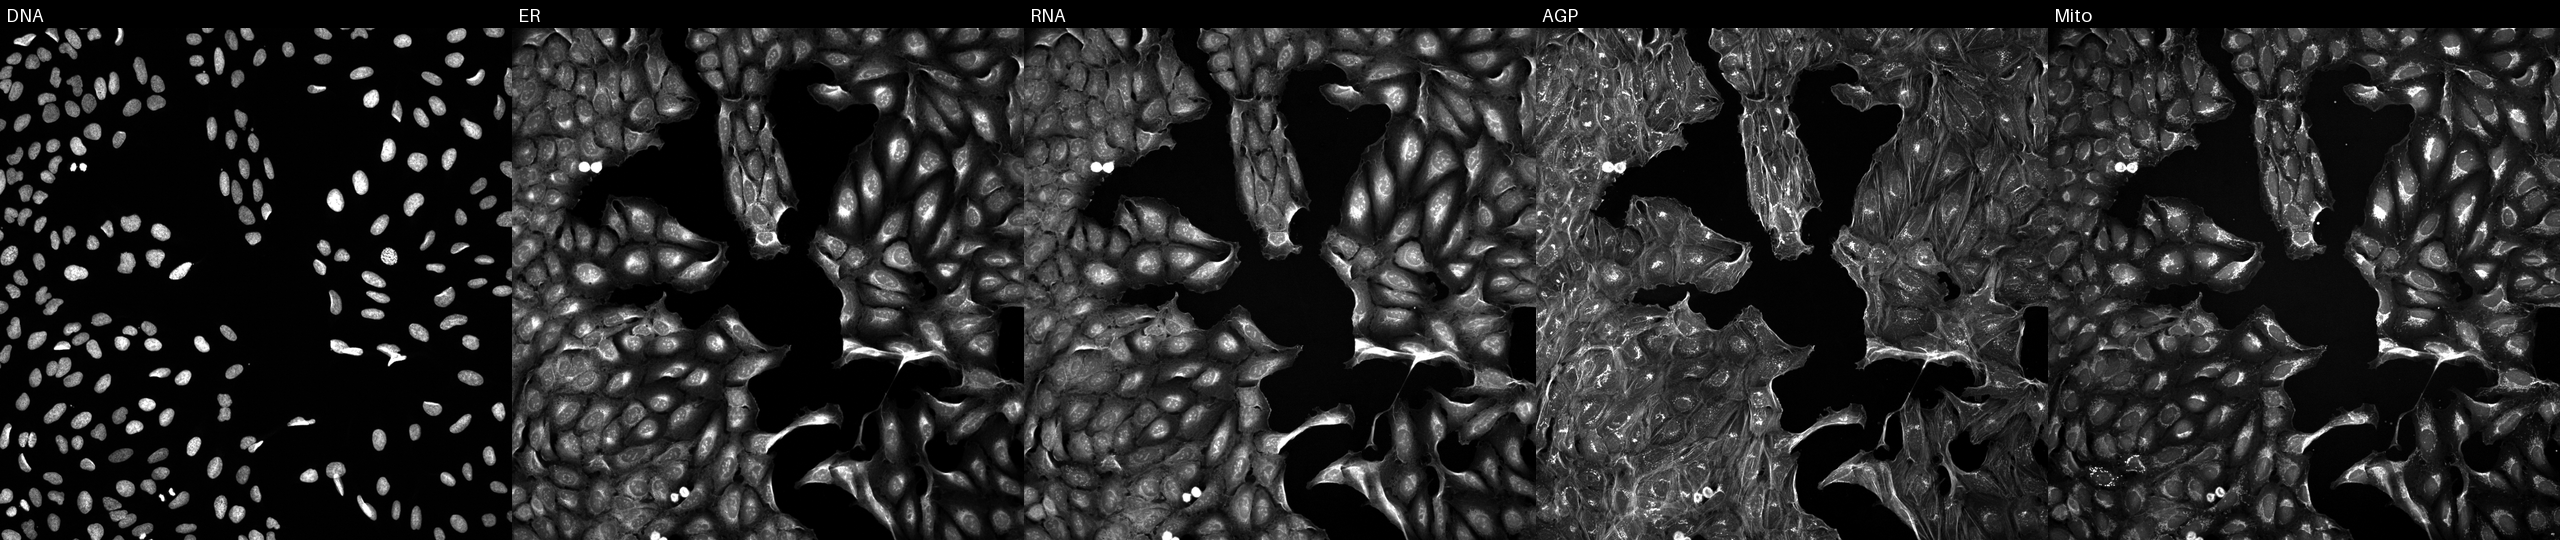
Five-channel Cell Painting image of U2OS cells exposed to a small-molecule compound. From left to right: DNA, ER, RNA, AGP, and Mito.